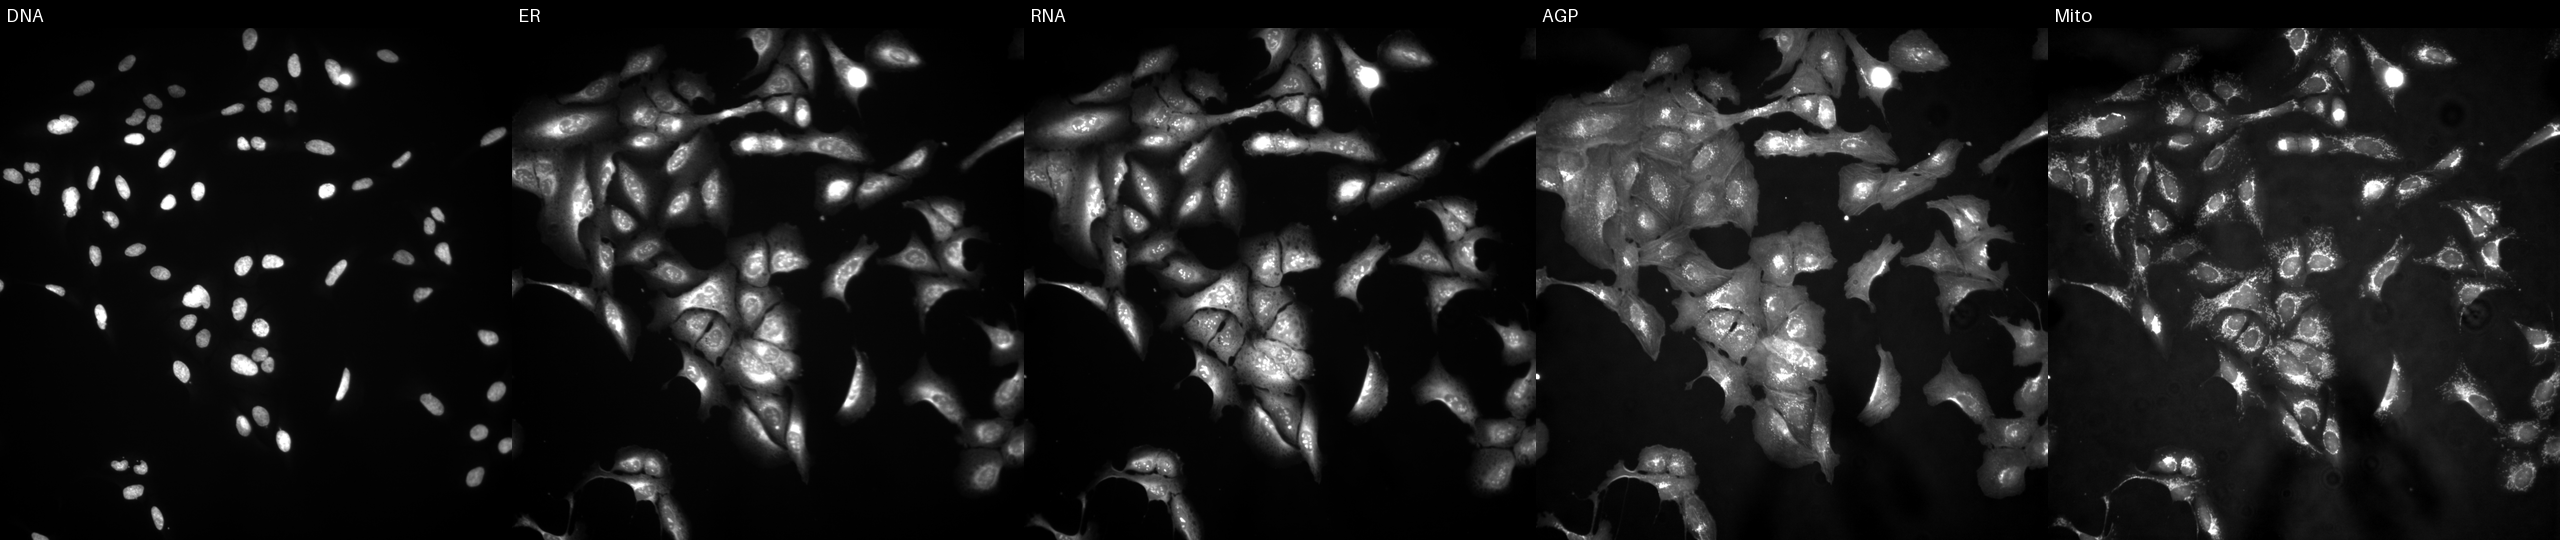
Five-channel Cell Painting image of U2OS cells with CFAP36 overexpressed (ORF) (JUMP id JCP2022_908758). The five panels, left to right, show DNA, ER, RNA, AGP, and Mito.